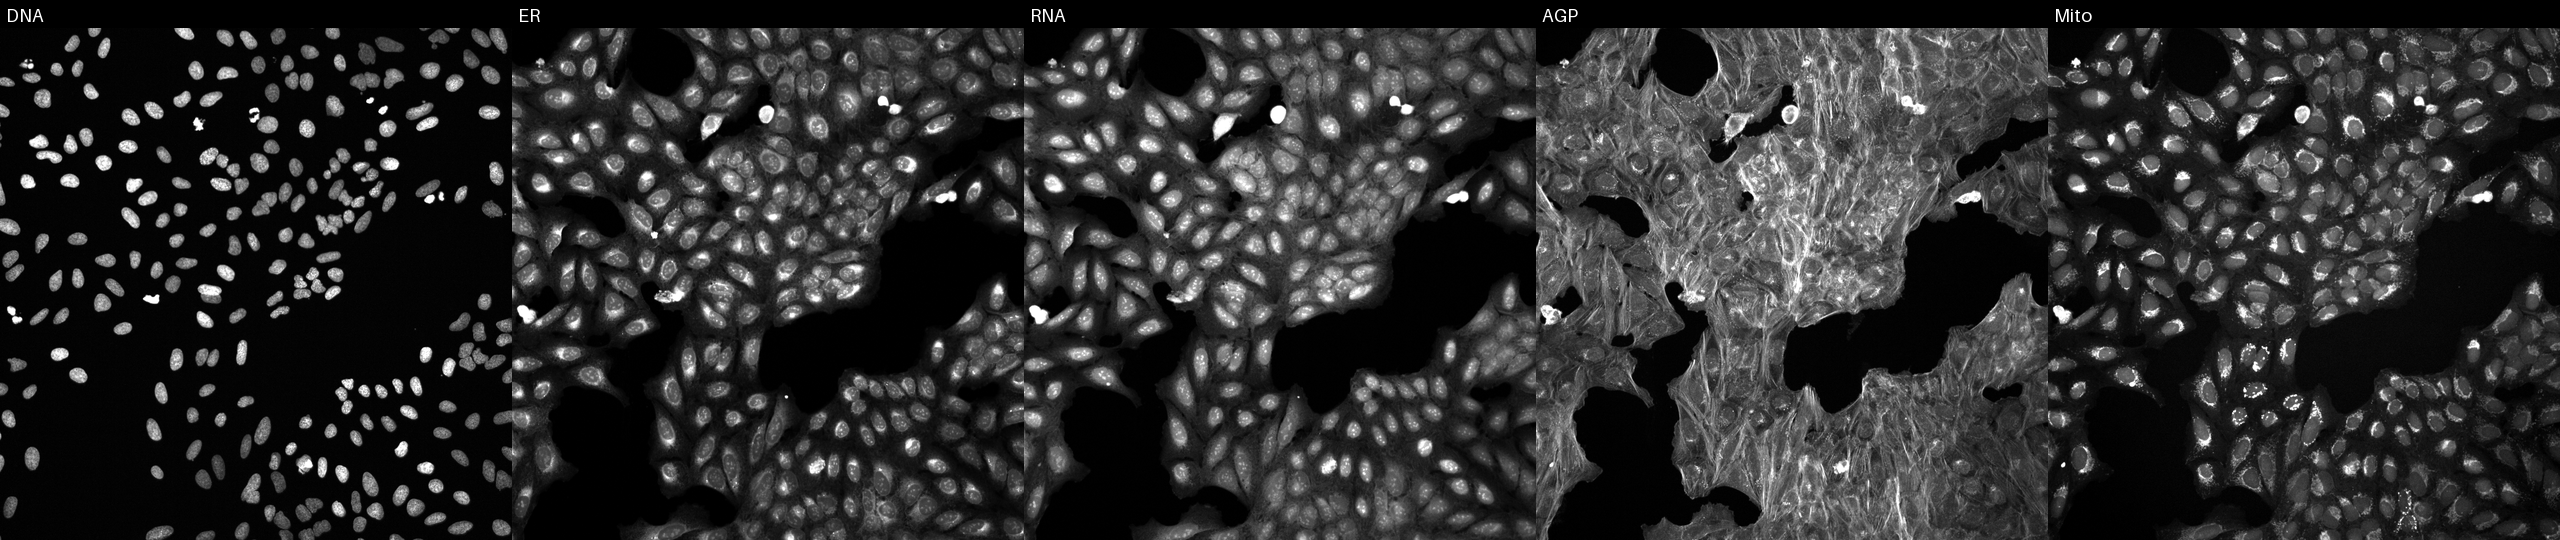
High-content fluorescence microscopy (Cell Painting). Cell line: U2OS. Perturbation: treated with DMSO vehicle only (negative control) (JUMP id JCP2022_033924). Channels (left→right): DNA, ER, RNA, AGP, and Mito.